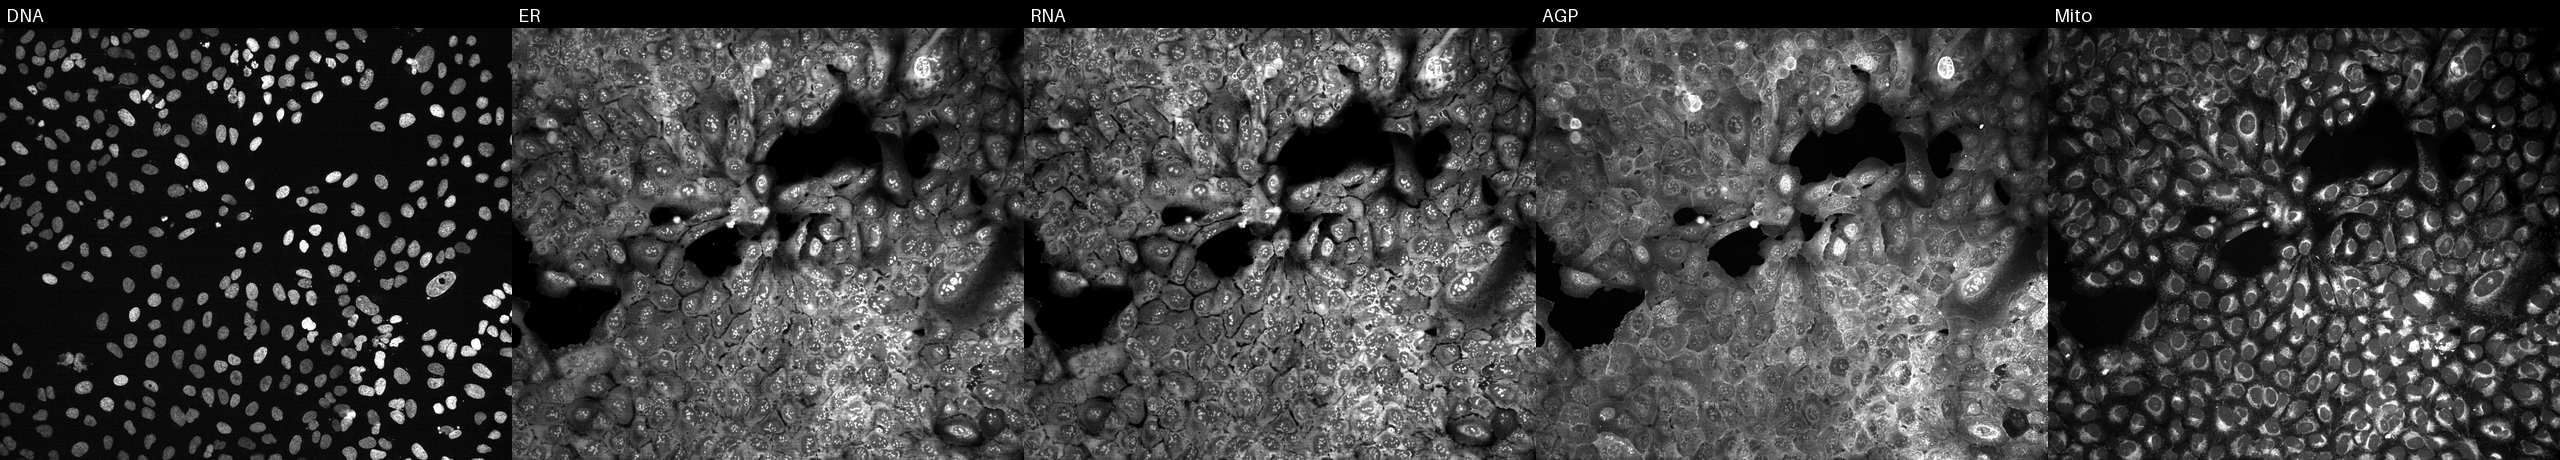
Panels show, left to right, Hoechst 33342, concanavalin A, SYTO 14, phalloidin and WGA, MitoTracker. U2OS osteosarcoma cells with GNB4 knocked out by CRISPR (JUMP id JCP2022_802771). Cell Painting assay, JUMP-CP dataset.